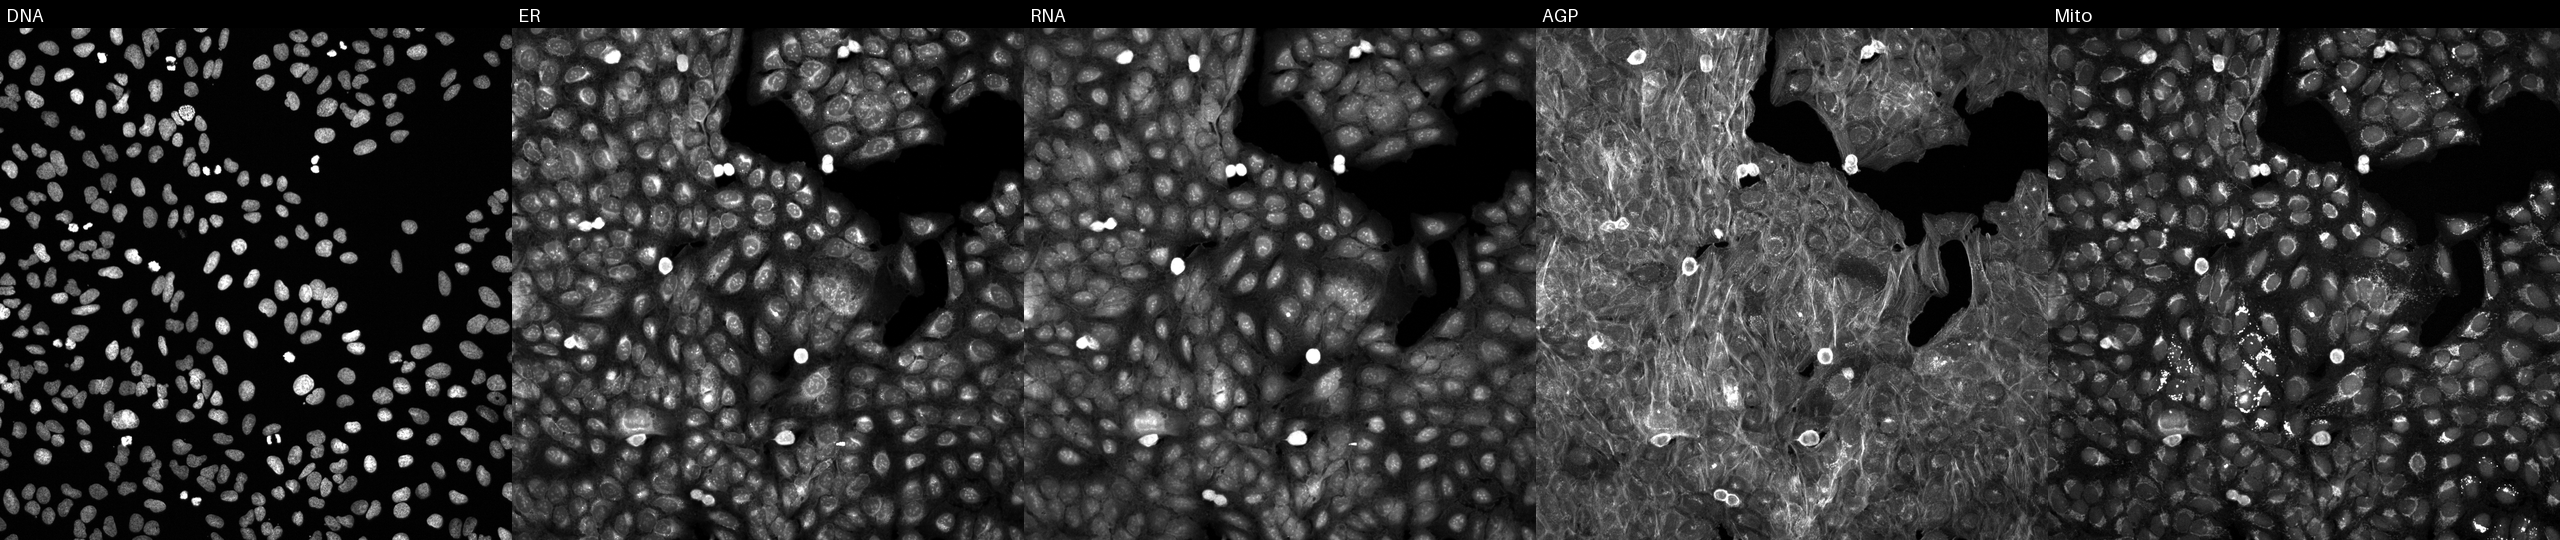
From left to right: DNA (nuclei); ER (endoplasmic reticulum); RNA (nucleoli and cytoplasmic RNA); AGP (actin cytoskeleton, Golgi, and plasma membrane); Mito (mitochondria). U2OS osteosarcoma cells treated with a small-molecule compound (InChIKey RIKMMFOAQPJVMX-UHFFFAOYSA-N) [SMILES: Cc1cn[nH]c1] (JUMP id JCP2022_078588). Cell Painting assay, JUMP-CP dataset.